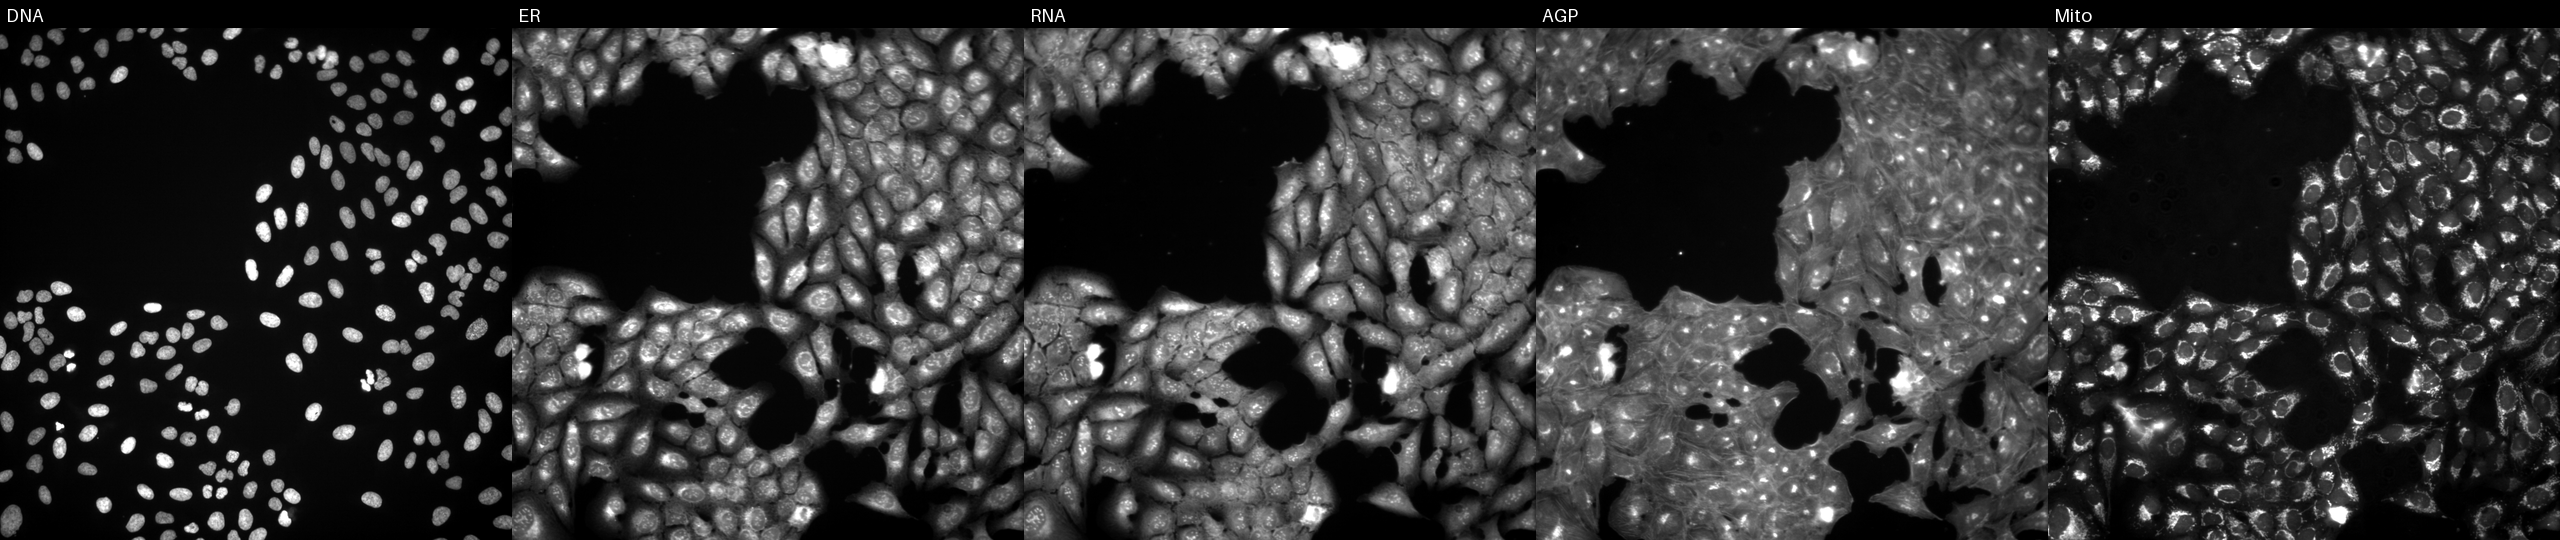
High-content fluorescence microscopy (Cell Painting). Cell line: U2OS. Perturbation: treated with DMSO vehicle only (negative control) (JUMP id JCP2022_033924). Channels (left→right): DNA, ER, RNA, AGP, and Mito.